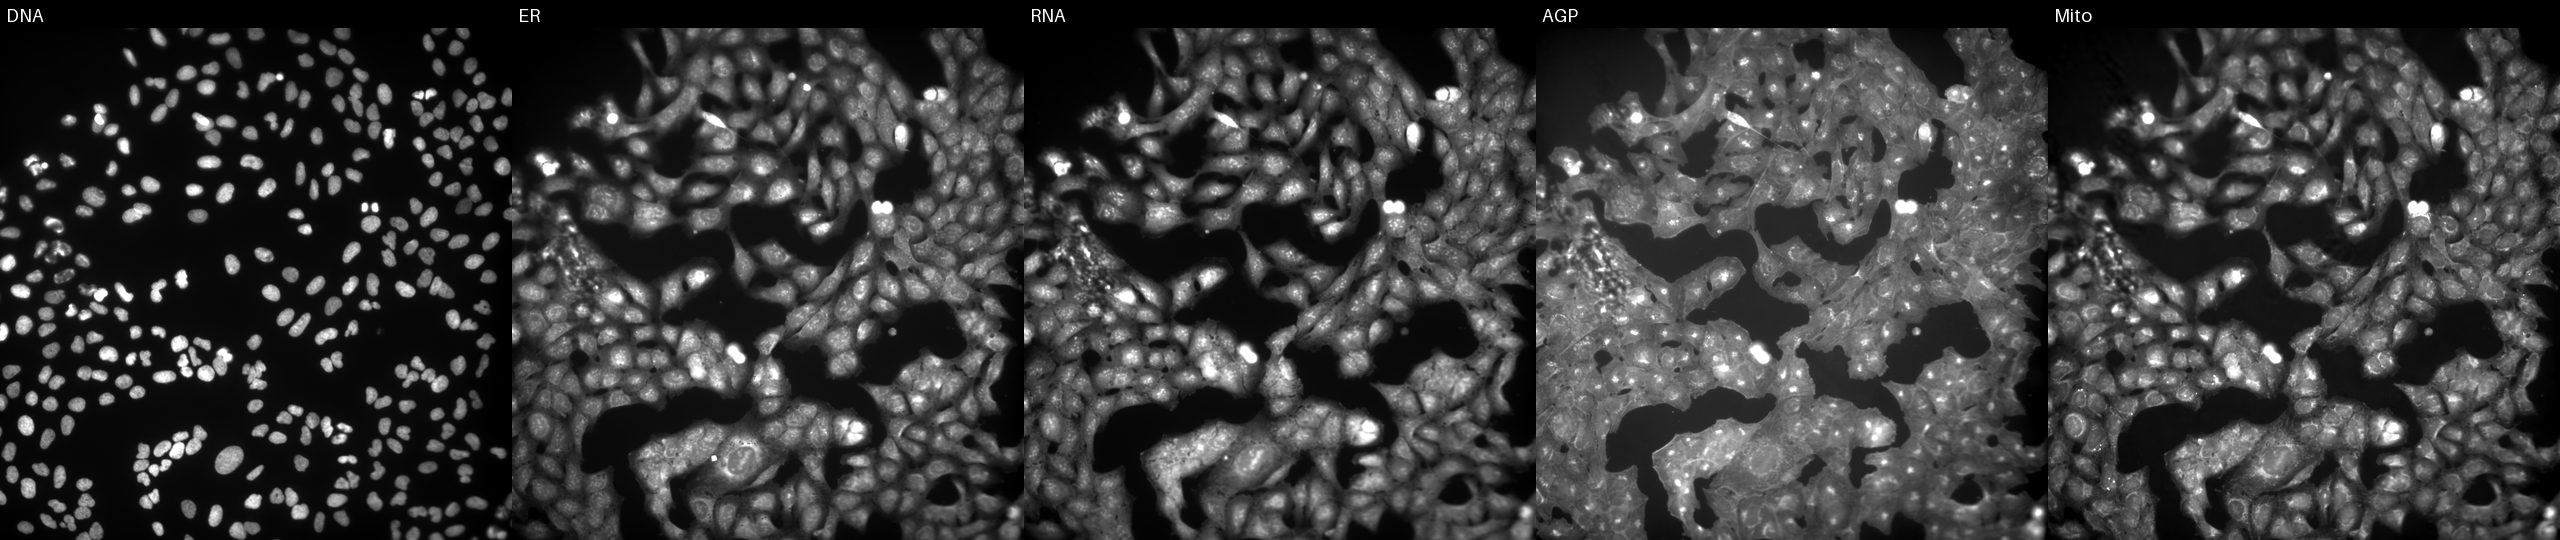
High-content fluorescence microscopy (Cell Painting). Cell line: U2OS. Perturbation: exposed to the positive-control compound NVS-PAK1-1. The five panels, left to right, show DNA (nuclei); ER (endoplasmic reticulum); RNA (nucleoli and cytoplasmic RNA); AGP (actin cytoskeleton, Golgi, and plasma membrane); Mito (mitochondria).